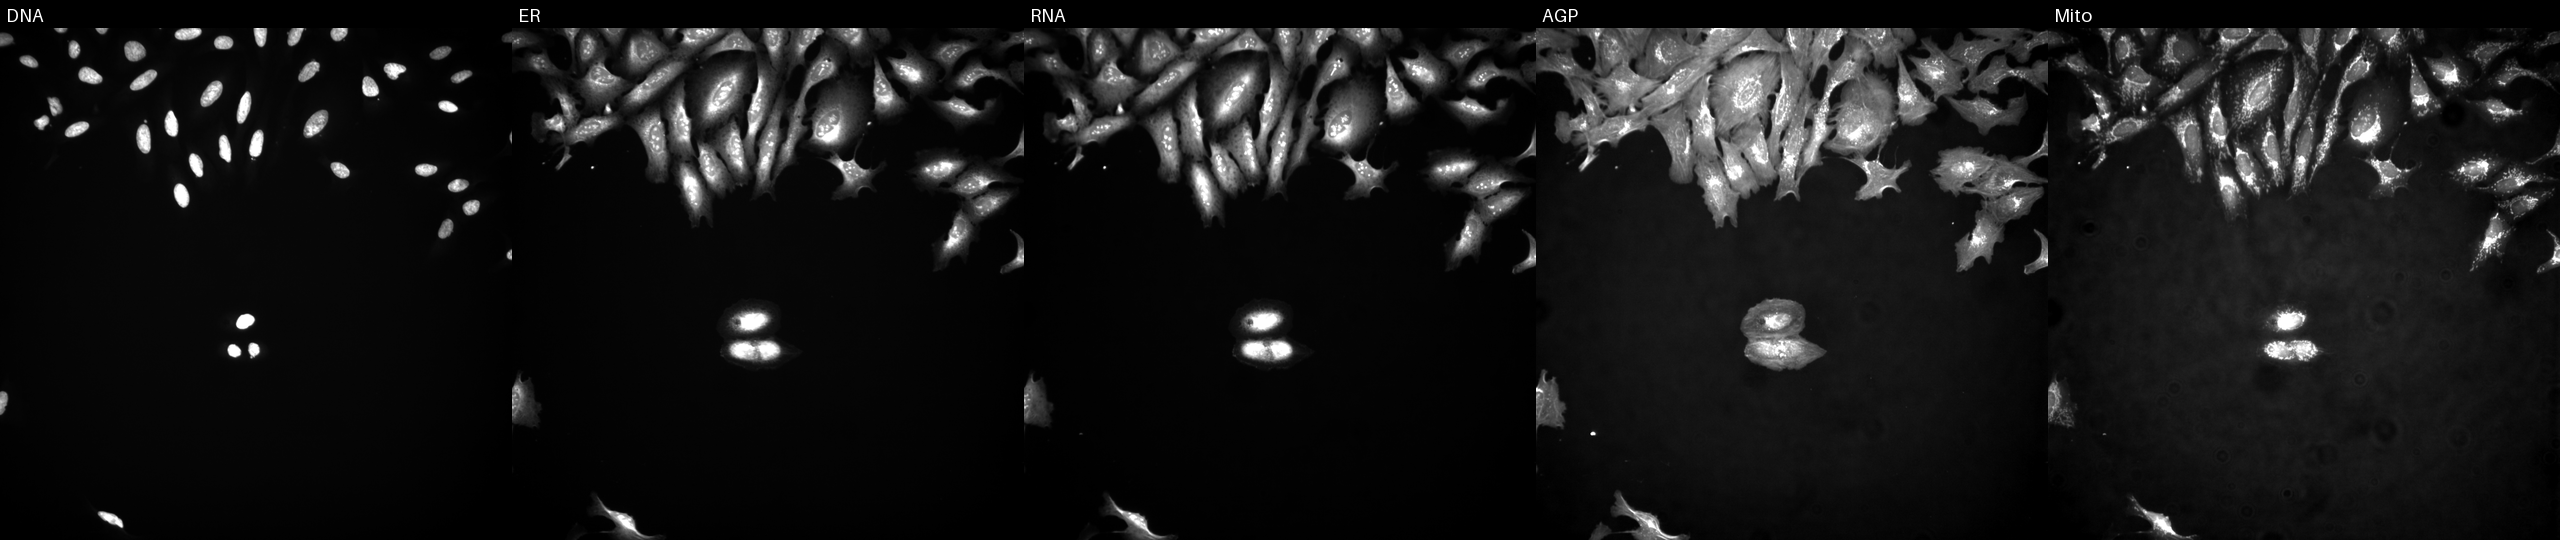
U2OS cells, Cell Painting assay, expressing LUCIFERASE (ORF negative control) (JUMP id JCP2022_915130). The five panels, left to right, show DNA (nuclei); ER (endoplasmic reticulum); RNA (nucleoli and cytoplasmic RNA); AGP (actin cytoskeleton, Golgi, and plasma membrane); Mito (mitochondria). Each panel is percentile-stretched 16-bit fluorescence.